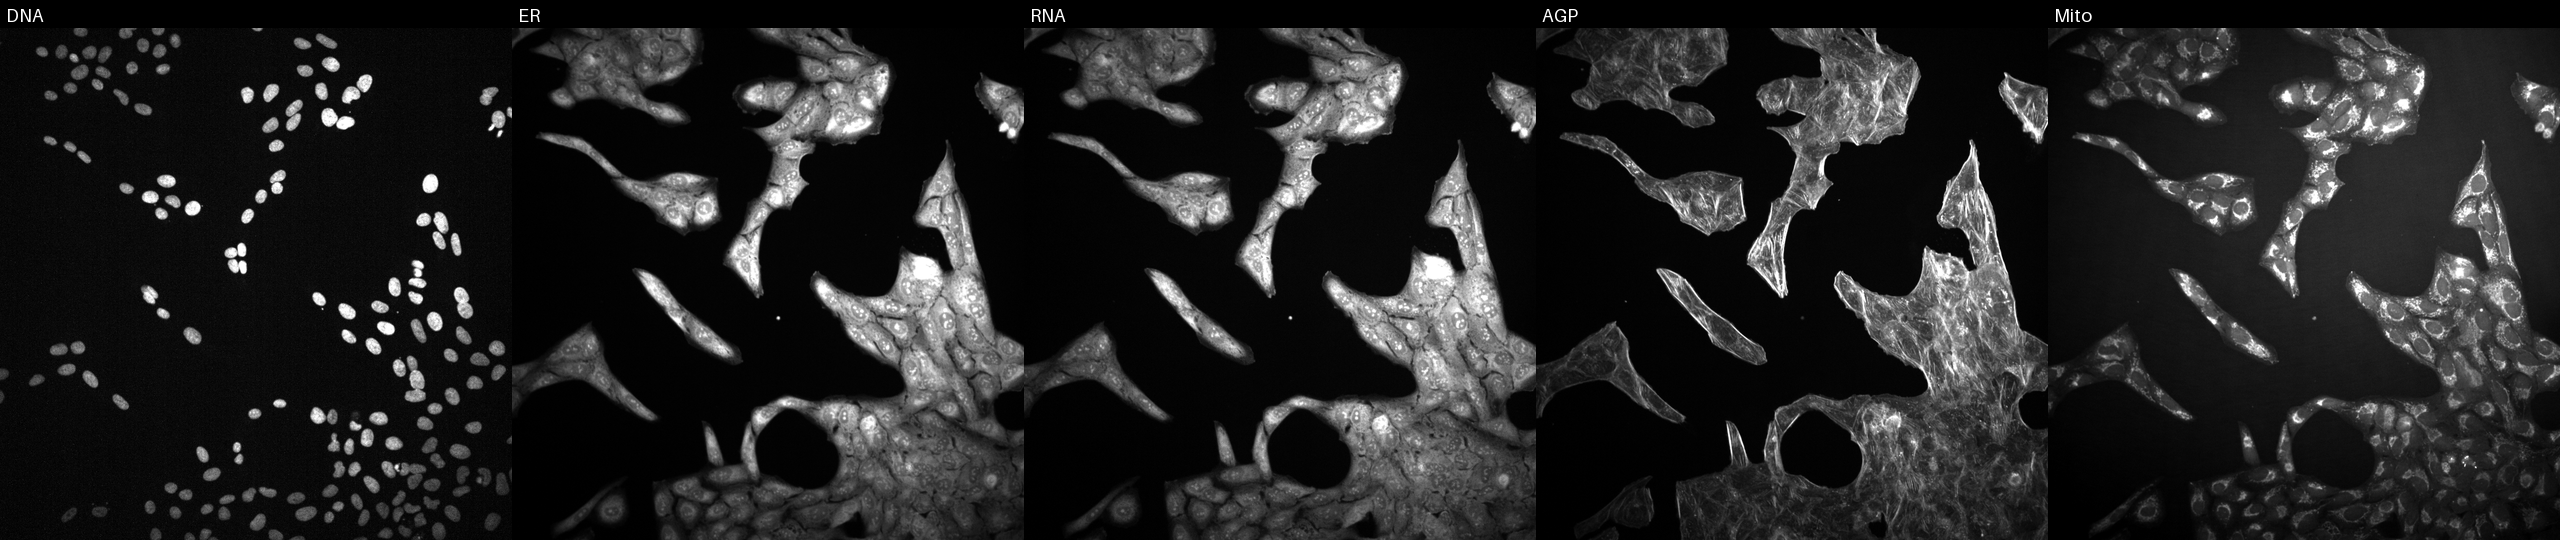
Five-channel Cell Painting image of U2OS cells perturbed with a small-molecule compound (InChIKey KUUJEXLRLIPQQJ-UHFFFAOYSA-N). Channels (left→right): DNA (nuclei); ER (endoplasmic reticulum); RNA (nucleoli and cytoplasmic RNA); AGP (actin cytoskeleton, Golgi, and plasma membrane); Mito (mitochondria).